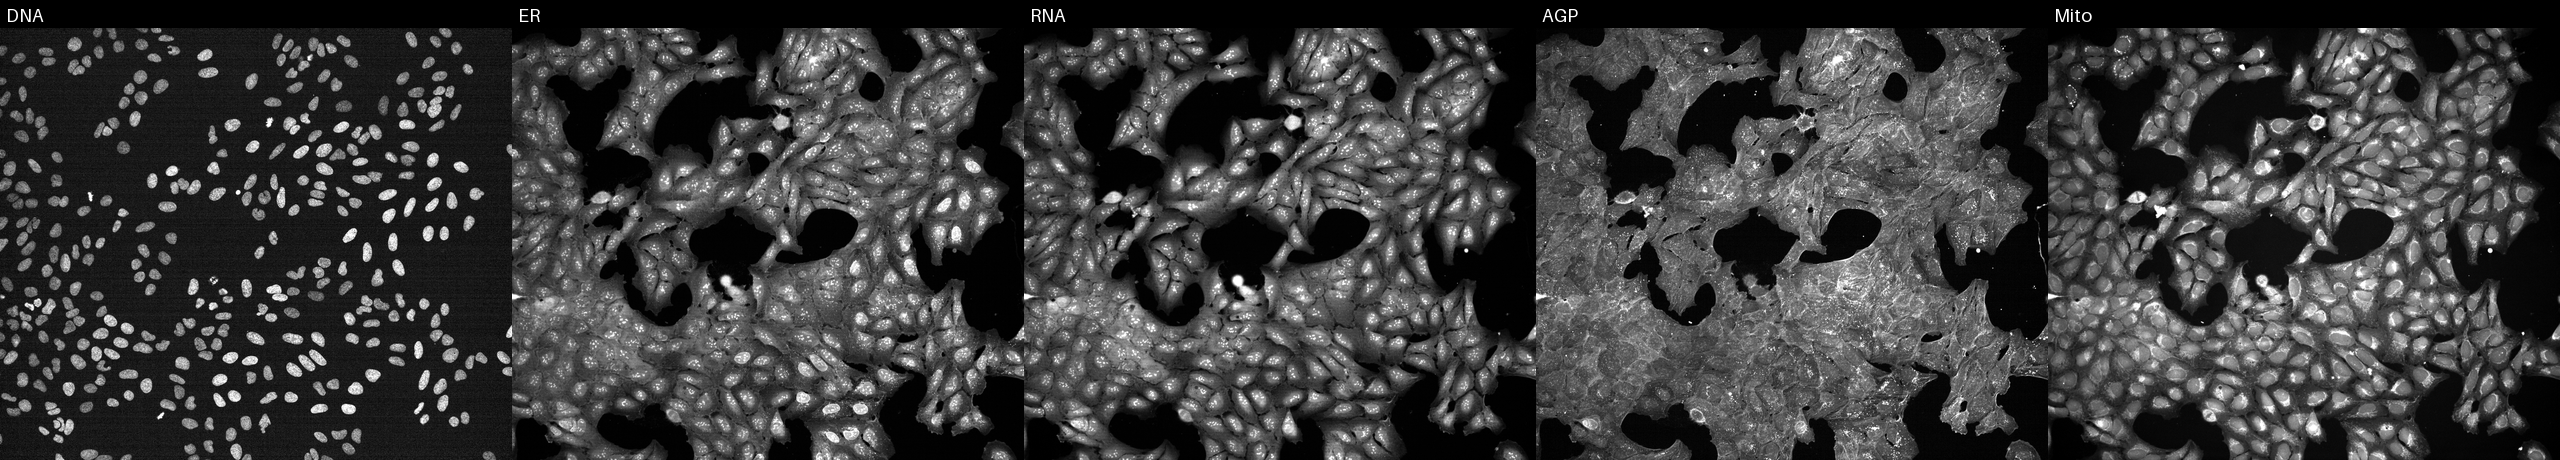
JUMP Cell Painting — TARGET2 plate. U2OS cells exposed to a small-molecule compound (JUMP id JCP2022_050271). The five panels, left to right, show Hoechst 33342, concanavalin A, SYTO 14, phalloidin and WGA, MitoTracker.